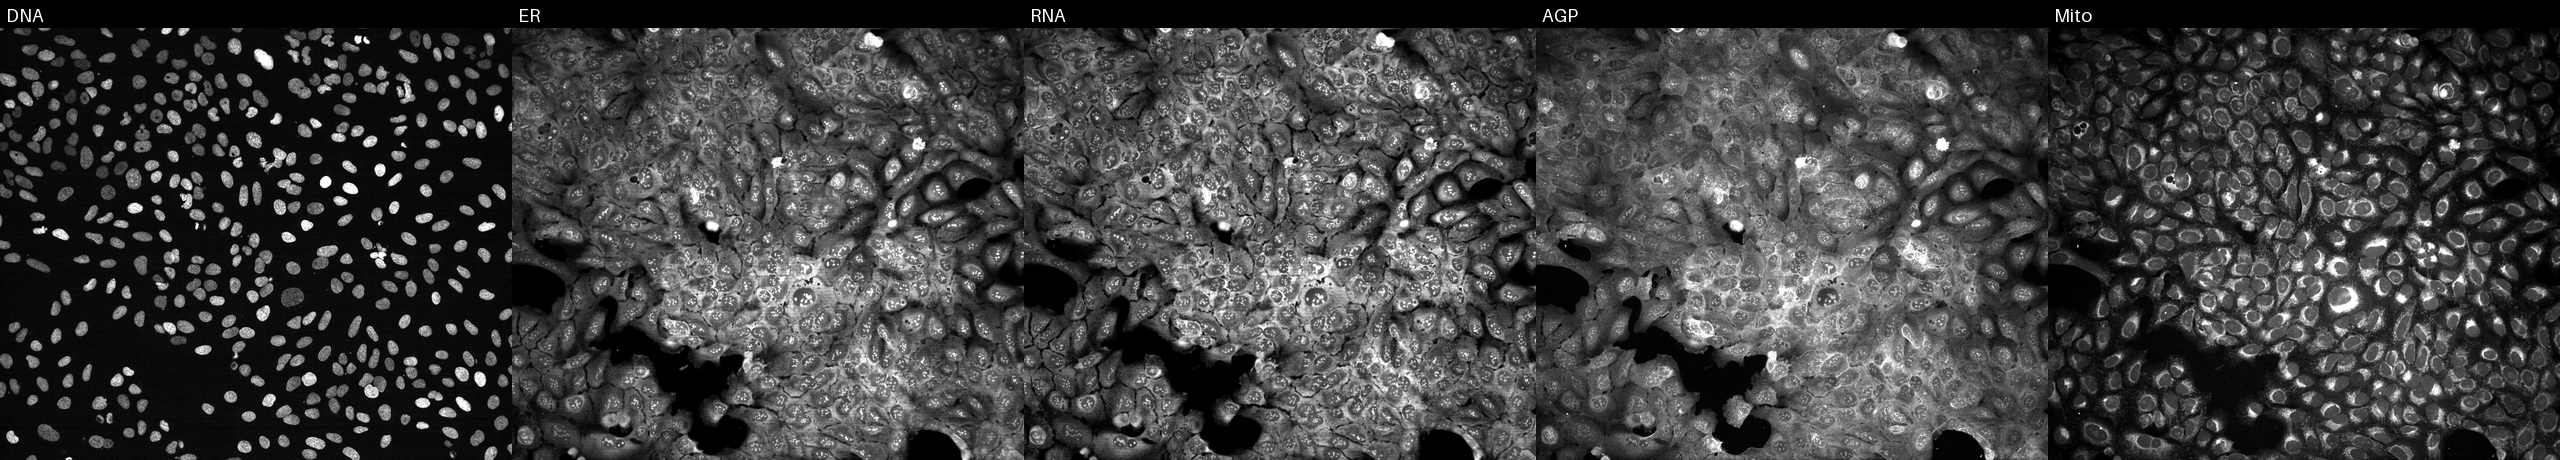
U2OS cells, Cell Painting assay, following CRISPR knockout of RHCE. Panels show, left to right, DNA, ER, RNA, AGP, and Mito. Each panel is percentile-stretched 16-bit fluorescence.